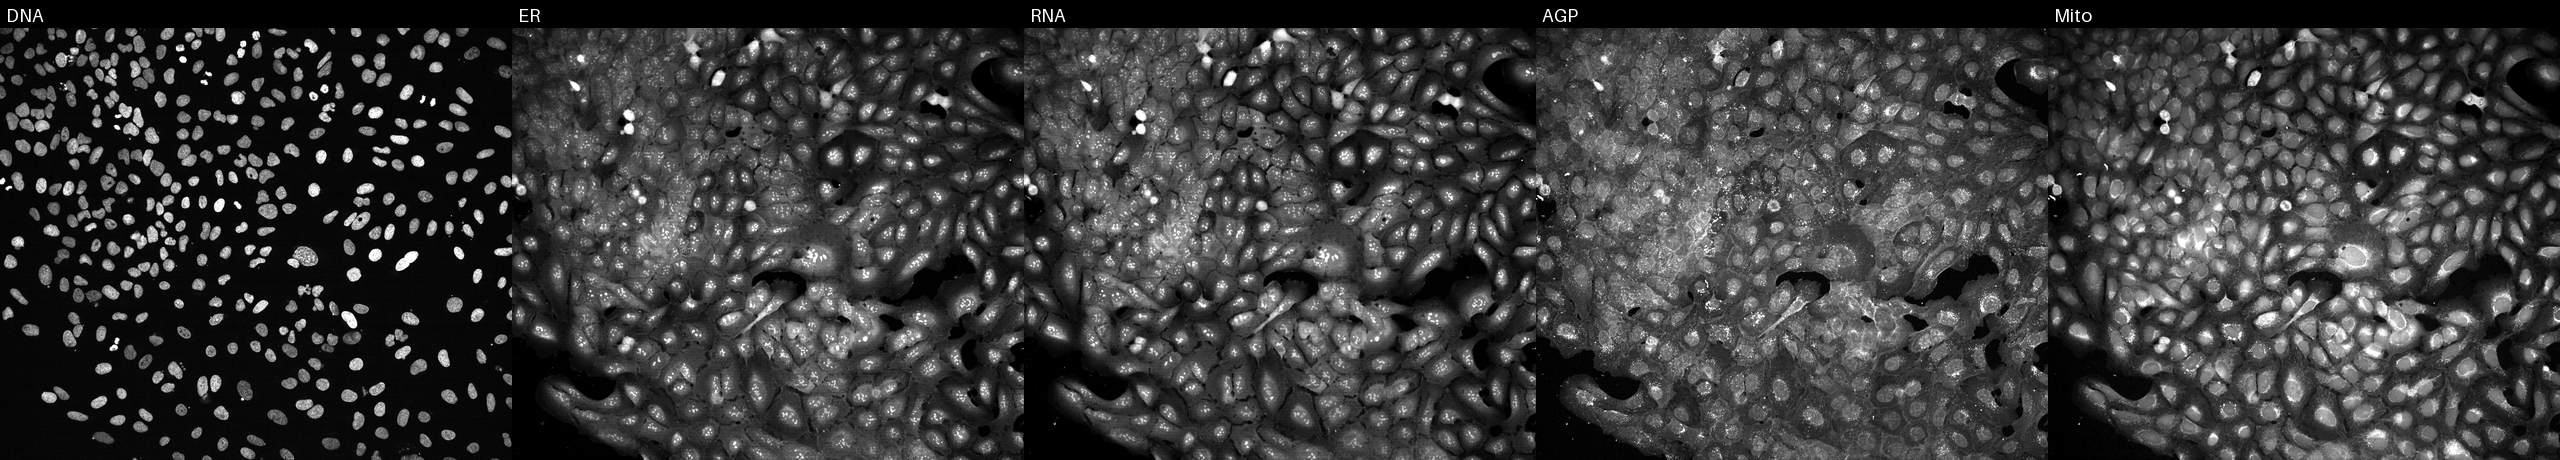
JUMP Cell Painting — CRISPR plate. U2OS cells following CRISPR knockout of GPX1. The five panels, left to right, show DNA (nuclei); ER (endoplasmic reticulum); RNA (nucleoli and cytoplasmic RNA); AGP (actin cytoskeleton, Golgi, and plasma membrane); Mito (mitochondria).